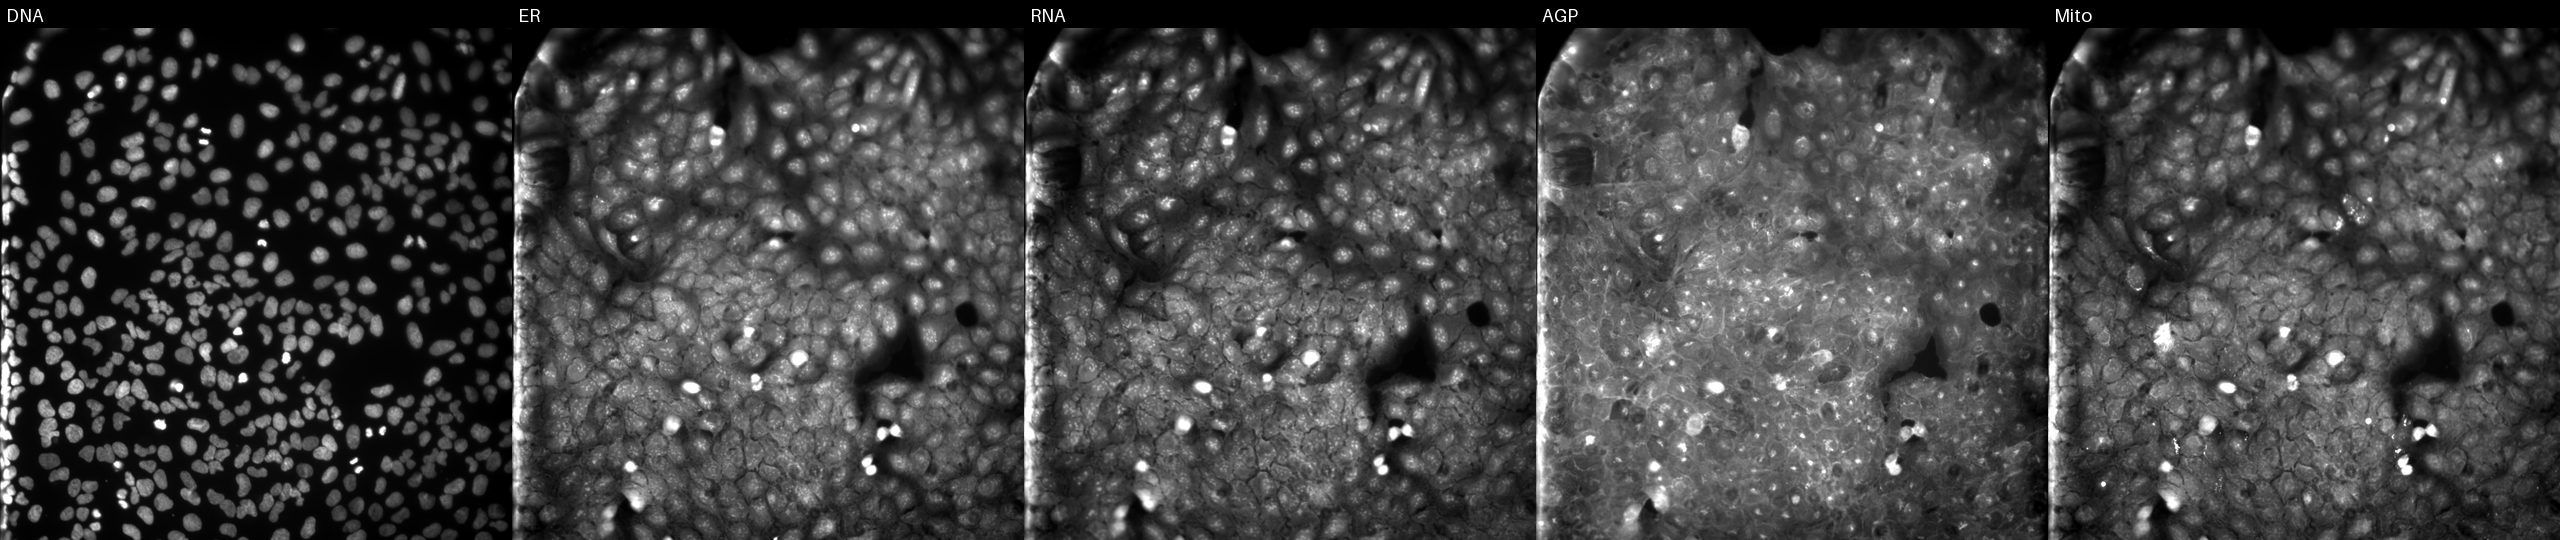
U2OS cells, Cell Painting assay, treated with a small-molecule compound (InChIKey WCQAJZQREZFOLE-UHFFFAOYSA-N) [SMILES: Cn1c(=O)c2c([nH]c(=S)n2Cc2ccccc2Cl)n(C)c1=O]. The five panels, left to right, show DNA, ER, RNA, AGP, and Mito. Each panel is percentile-stretched 16-bit fluorescence. Source 9, plate GR00003382, well AE03.